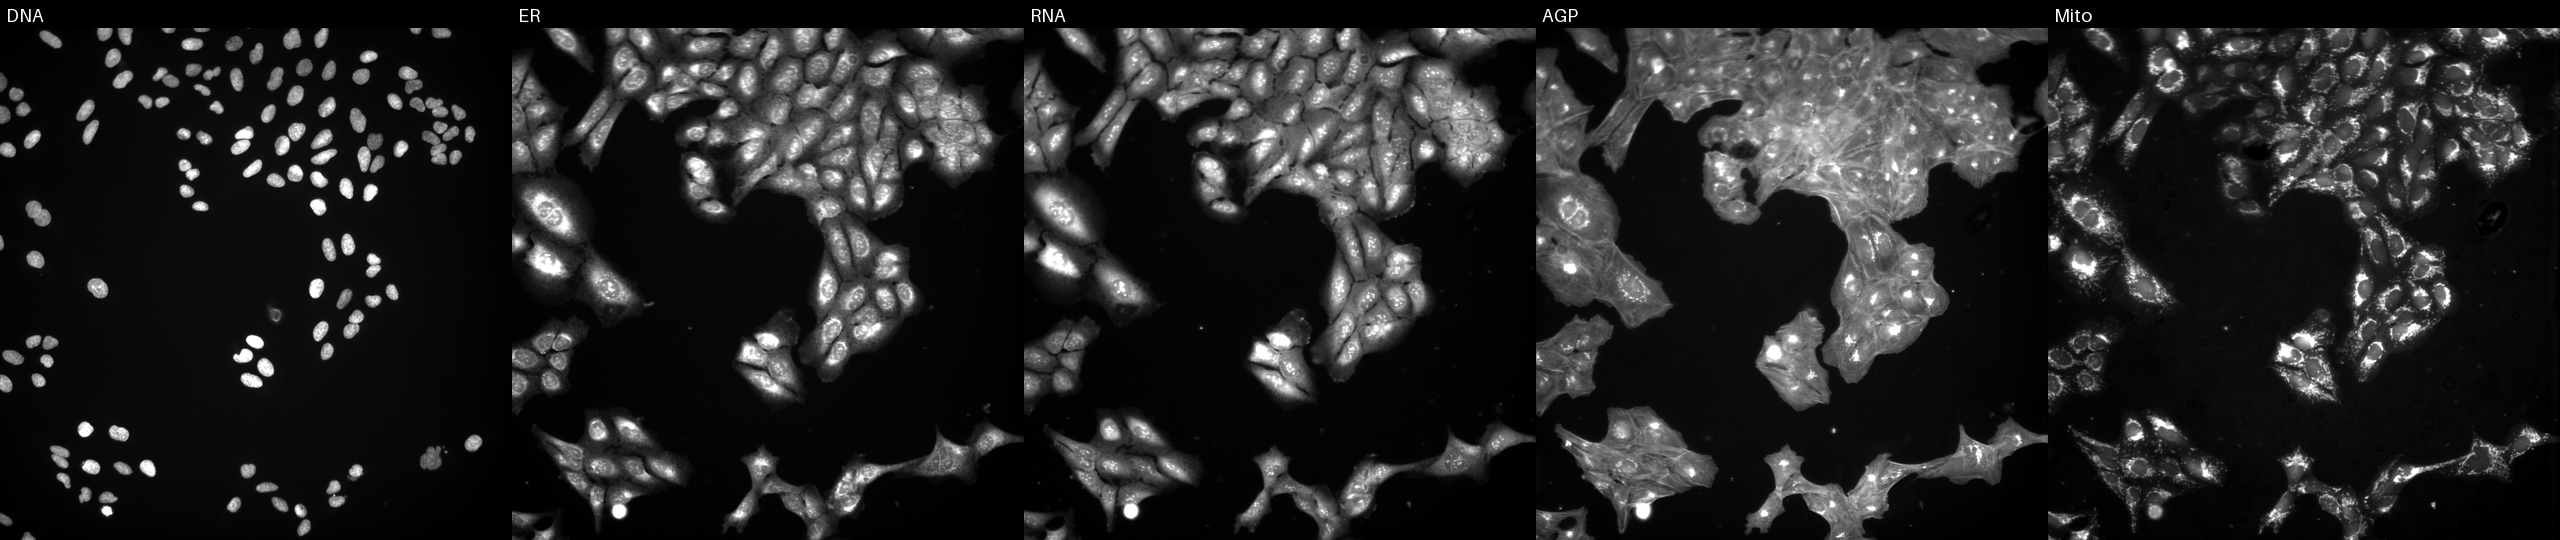
Five-channel Cell Painting image of U2OS cells treated with a small-molecule compound (InChIKey OQKUNOMGIHHKAQ-UHFFFAOYSA-N) (JUMP id JCP2022_065480). From left to right: DNA (nuclei); ER (endoplasmic reticulum); RNA (nucleoli and cytoplasmic RNA); AGP (actin cytoskeleton, Golgi, and plasma membrane); Mito (mitochondria).